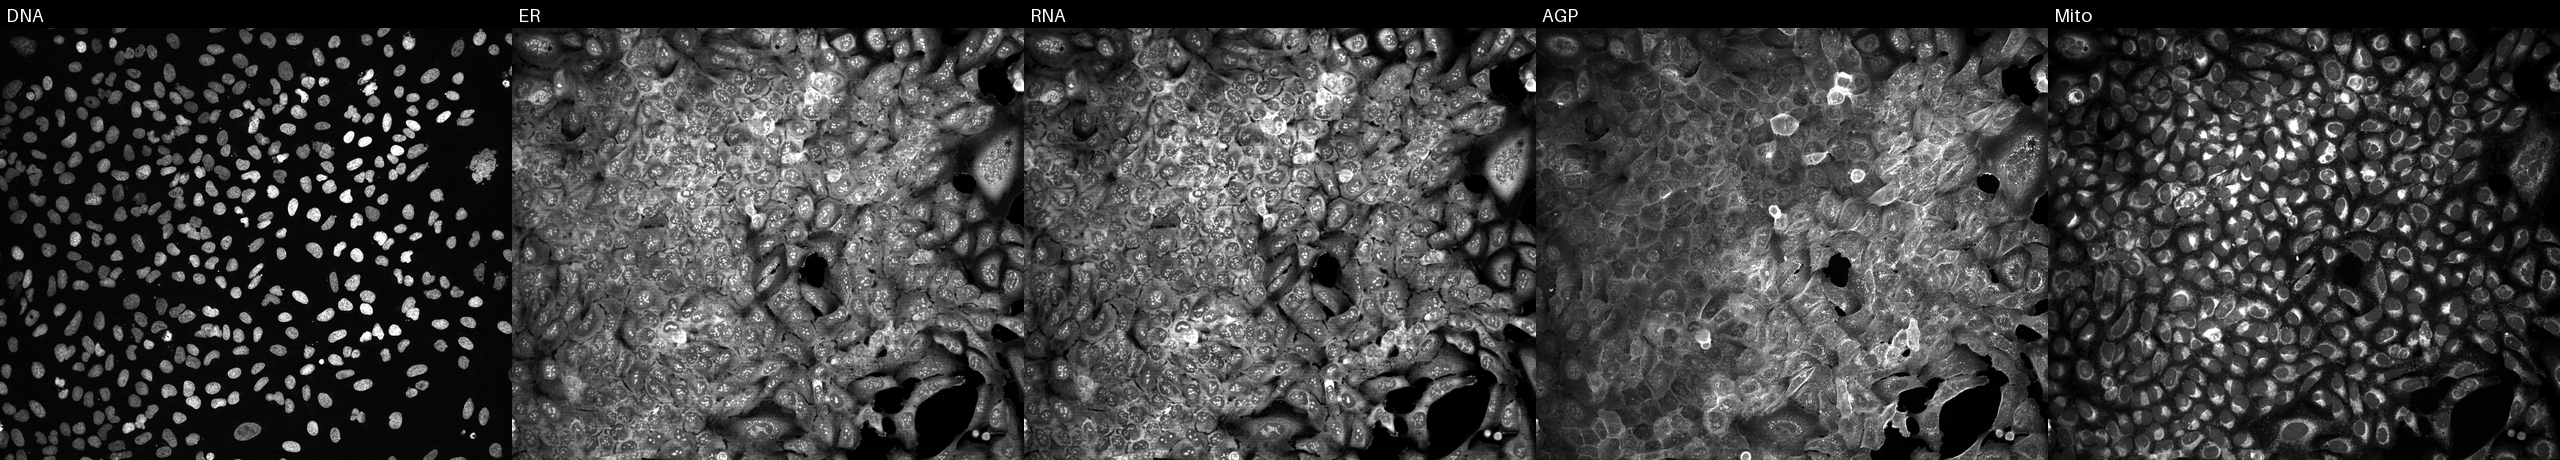
The five panels, left to right, show DNA (nuclei); ER (endoplasmic reticulum); RNA (nucleoli and cytoplasmic RNA); AGP (actin cytoskeleton, Golgi, and plasma membrane); Mito (mitochondria). U2OS osteosarcoma cells with ATP23 knocked out by CRISPR. Cell Painting assay, JUMP-CP dataset.